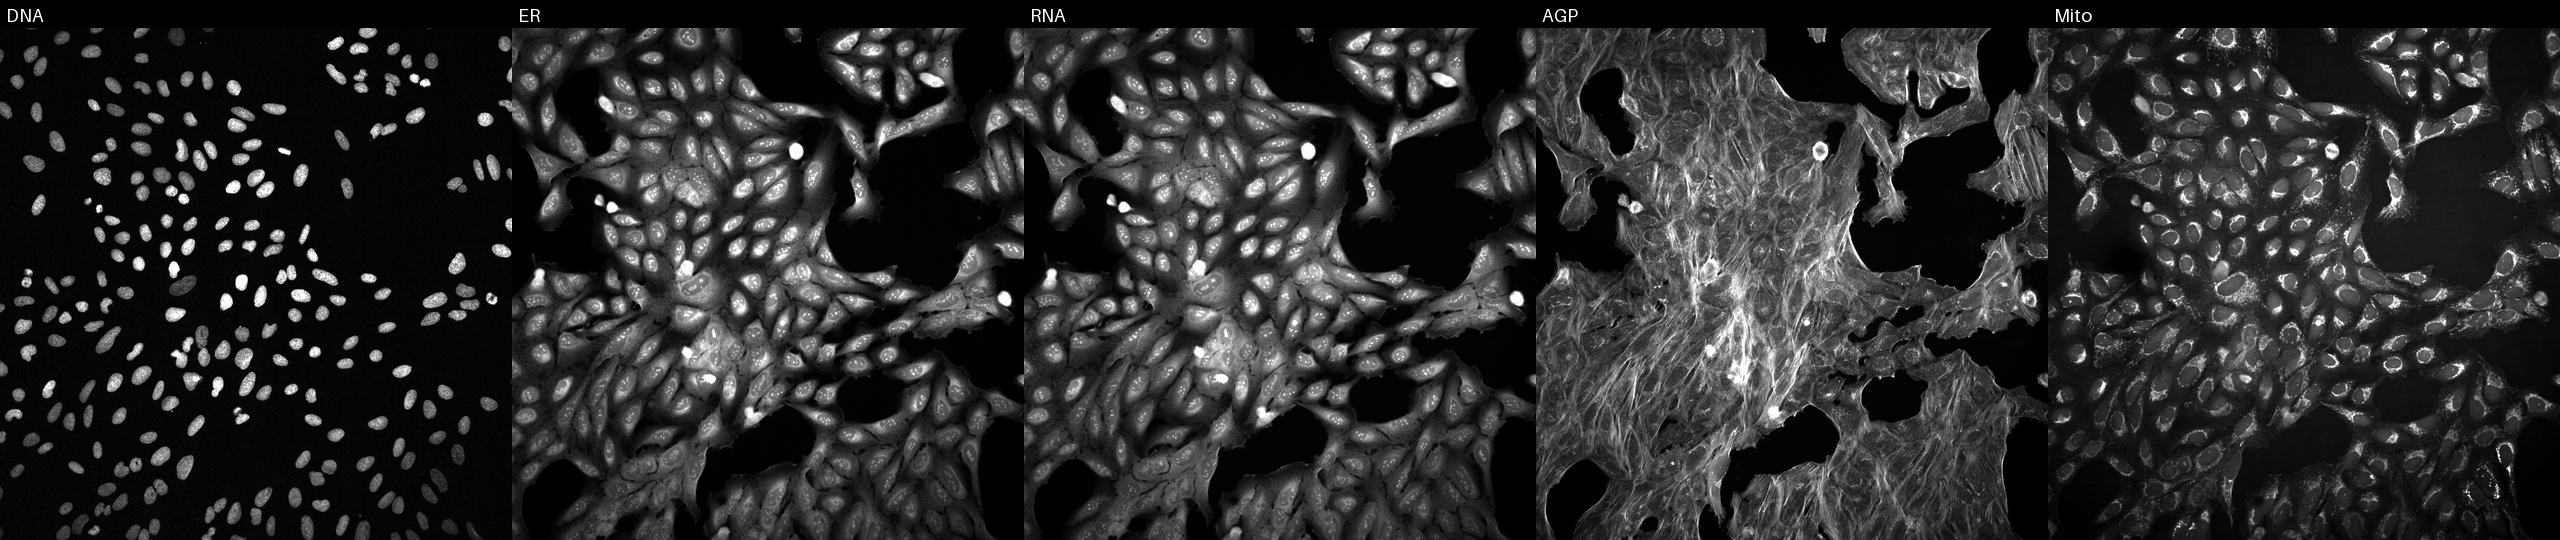
Five-channel Cell Painting image of U2OS cells exposed to a small-molecule compound [SMILES: Cc1ccc(N2CN=C(c3ccccc3)NC2=S)cc1] (JUMP id JCP2022_001617). From left to right: DNA, ER, RNA, AGP, and Mito.